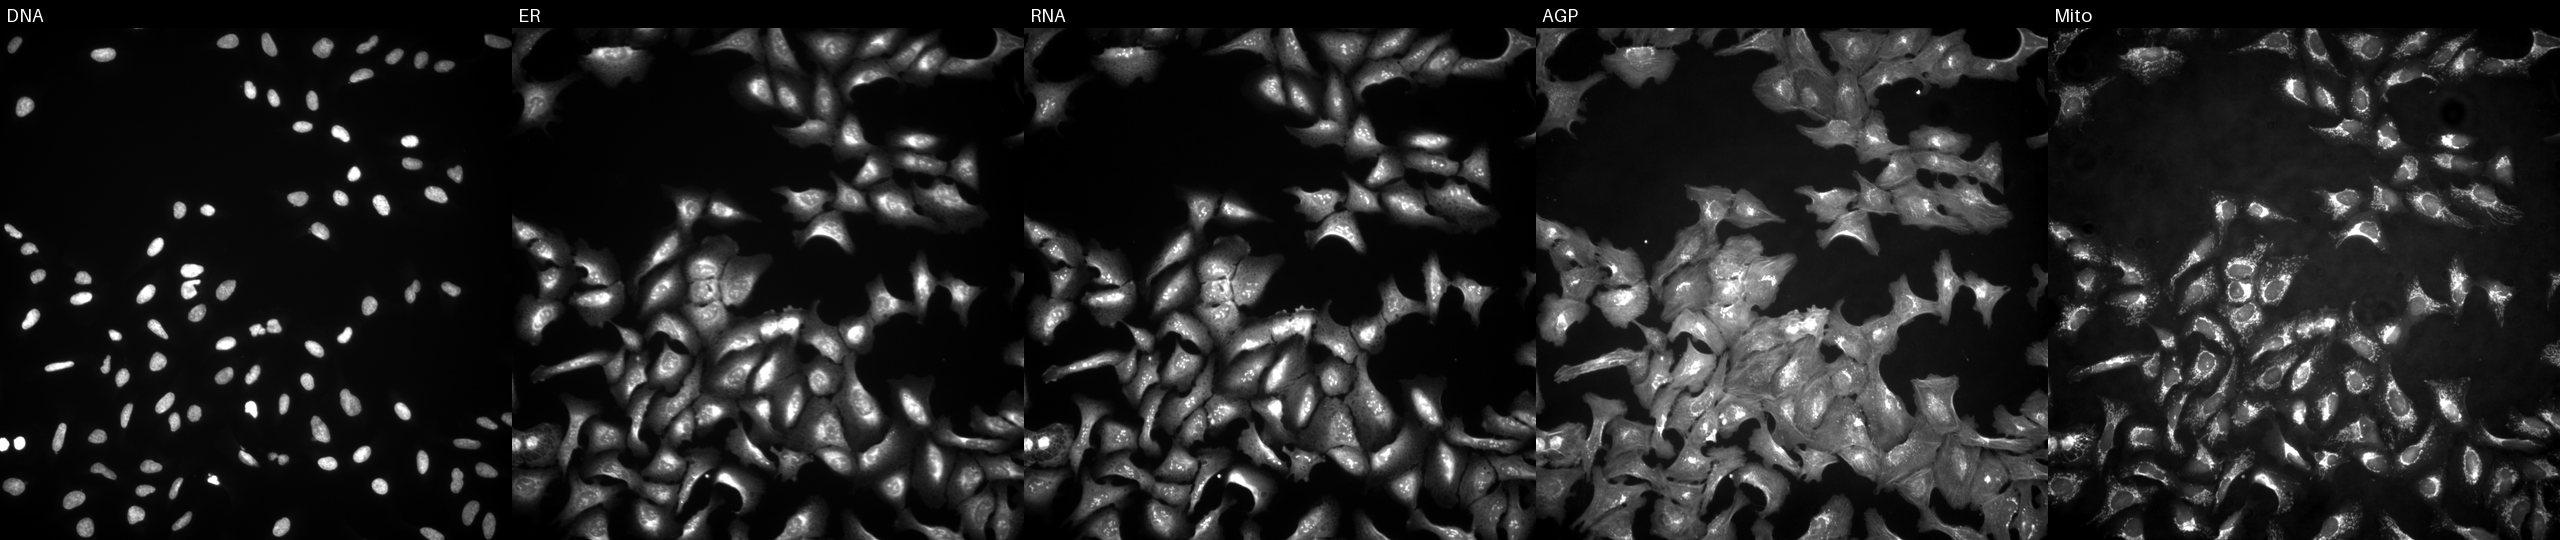
Five-channel Cell Painting image of U2OS cells with HTR3D overexpressed (ORF) (JUMP id JCP2022_912471). From left to right: Hoechst 33342, concanavalin A, SYTO 14, phalloidin and WGA, MitoTracker.